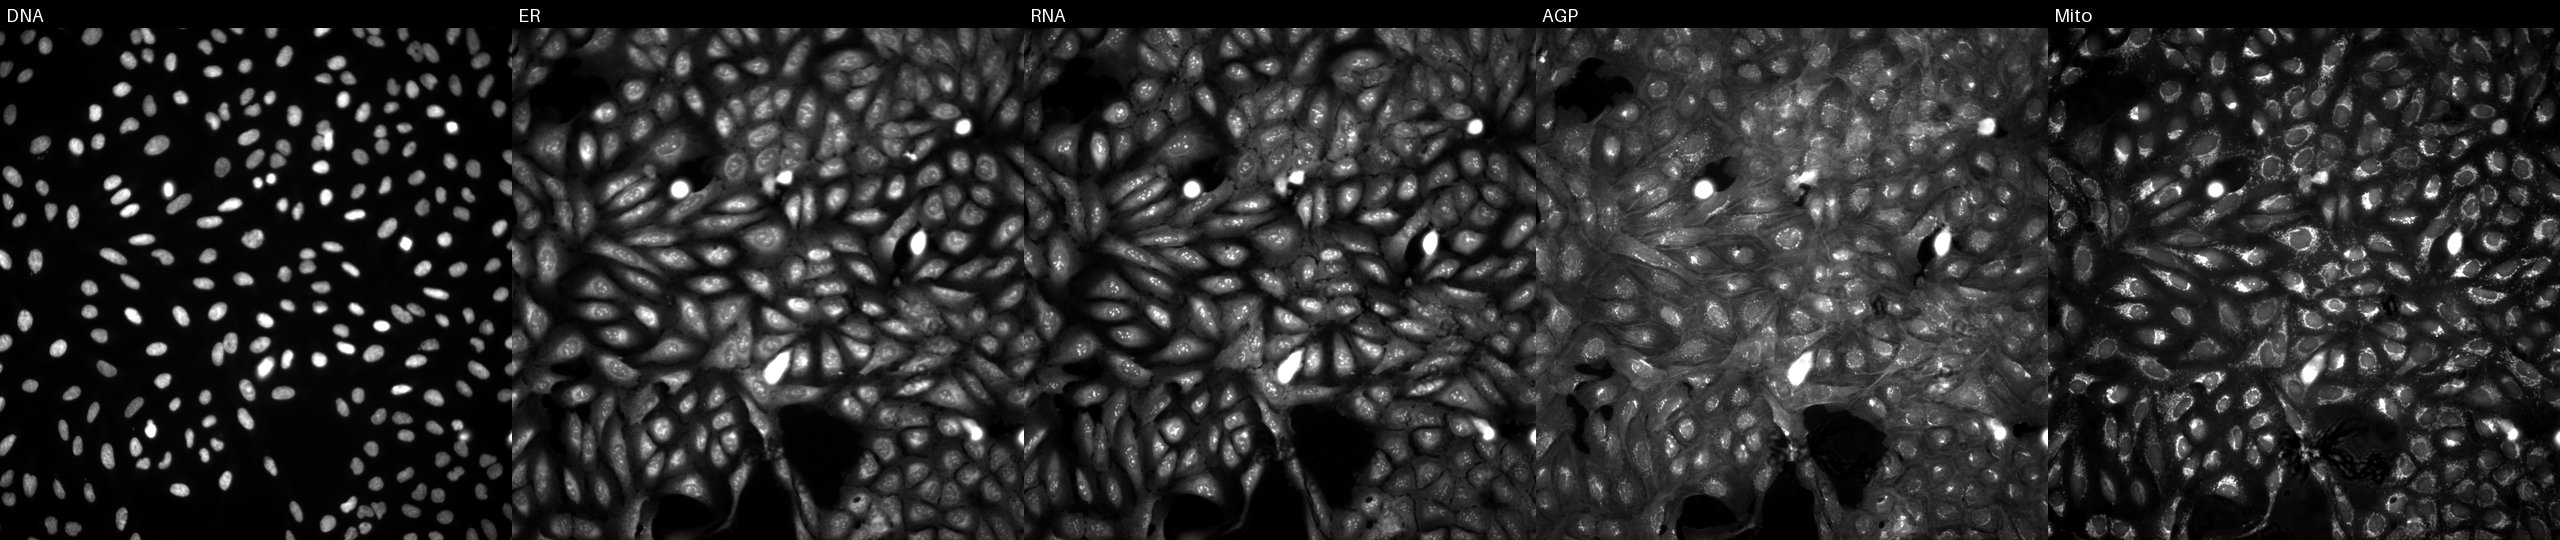
Five-channel Cell Painting image of U2OS cells in an empty control well (no perturbation). Channels (left→right): Hoechst 33342, concanavalin A, SYTO 14, phalloidin and WGA, MitoTracker. Source 4, plate BR00124793, well D11.